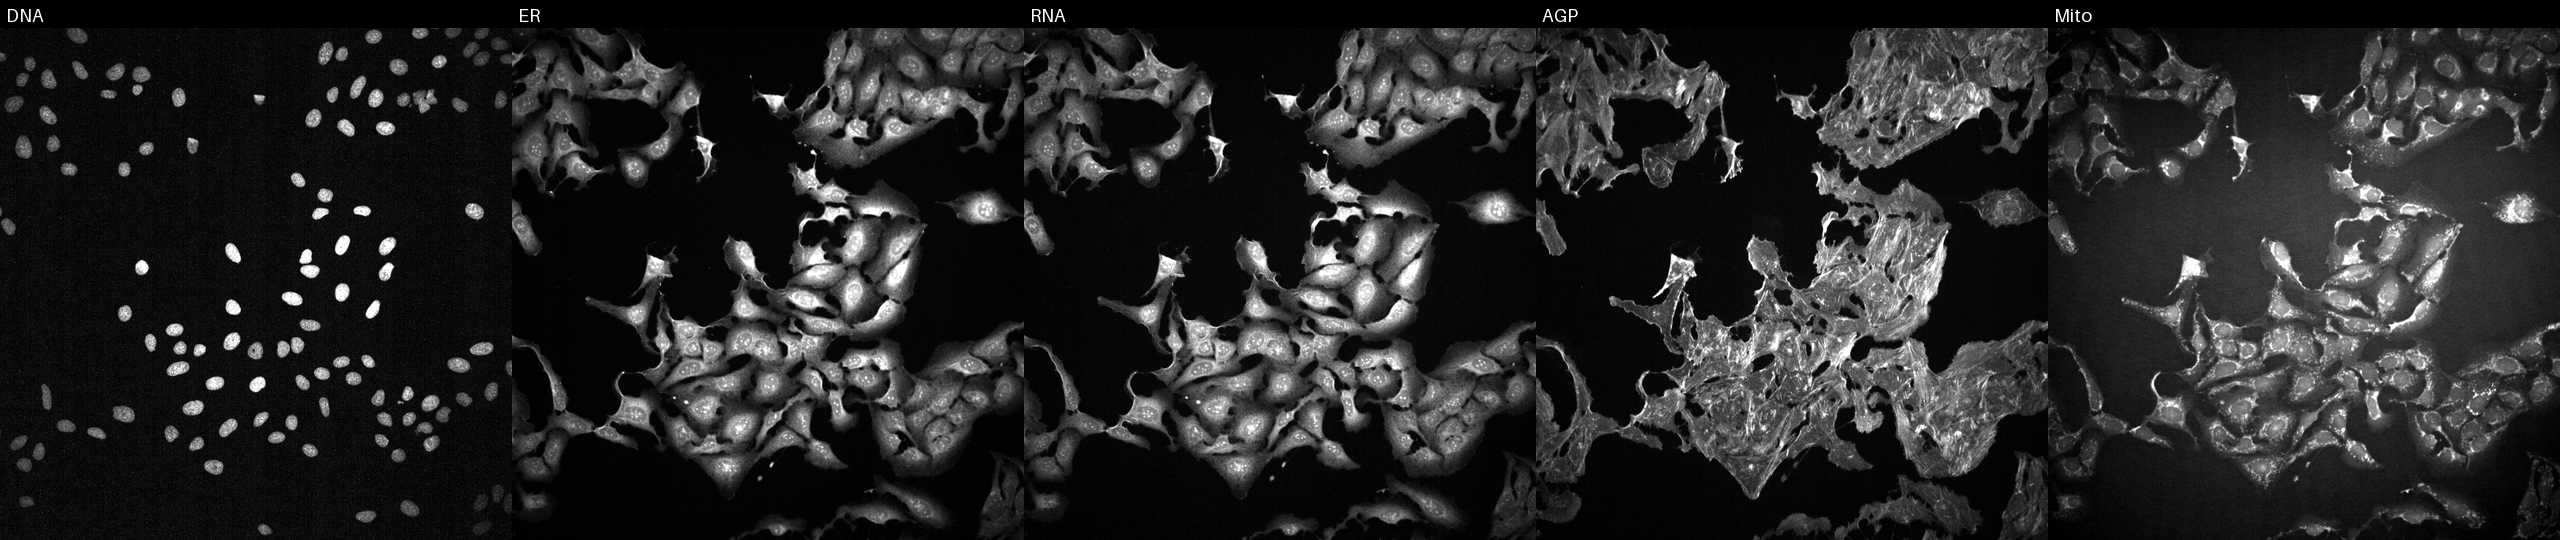
This image strip shows the five Cell Painting channels for a single field of U2OS cells treated with FK-866 (positive-control compound) (JUMP id JCP2022_046054). The five panels, left to right, show DNA, ER, RNA, AGP, and Mito.